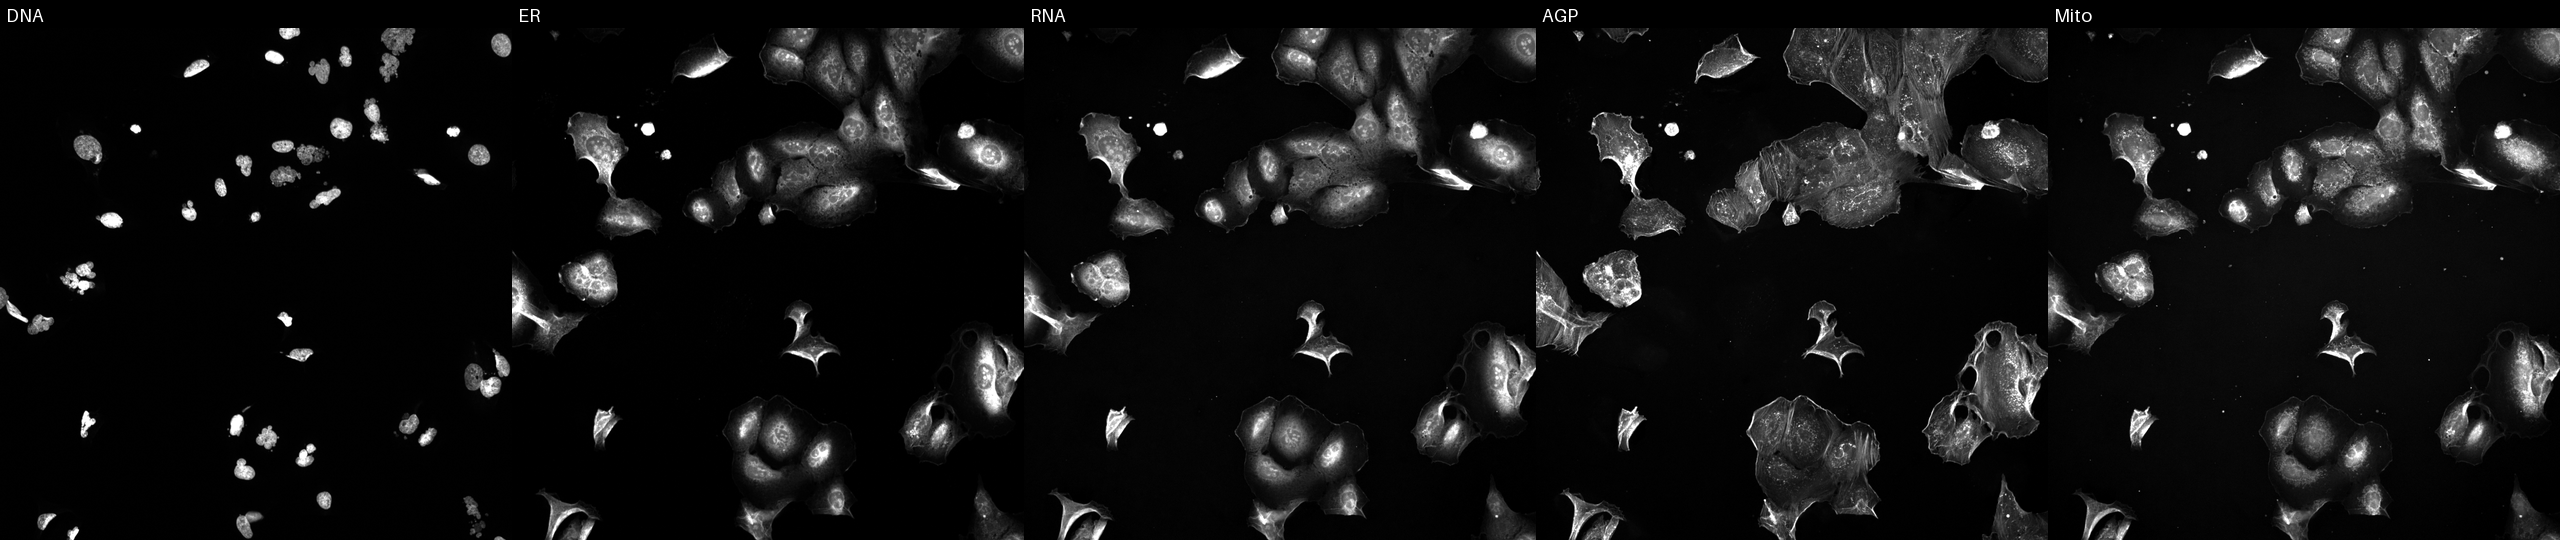
JUMP Cell Painting — TARGET2 plate. U2OS cells treated with a small-molecule compound (InChIKey CMYHZFCJPORPHY-UHFFFAOYSA-N) [SMILES: CSc1nc(=N)cc(Oc2ccc(-c3nc(=Nc4cccc(C(F)(F)F)c4)[nH][nH]3)cc2)[nH]1] (JUMP id JCP2022_012198). Panels show, left to right, DNA (nuclei); ER (endoplasmic reticulum); RNA (nucleoli and cytoplasmic RNA); AGP (actin cytoskeleton, Golgi, and plasma membrane); Mito (mitochondria).